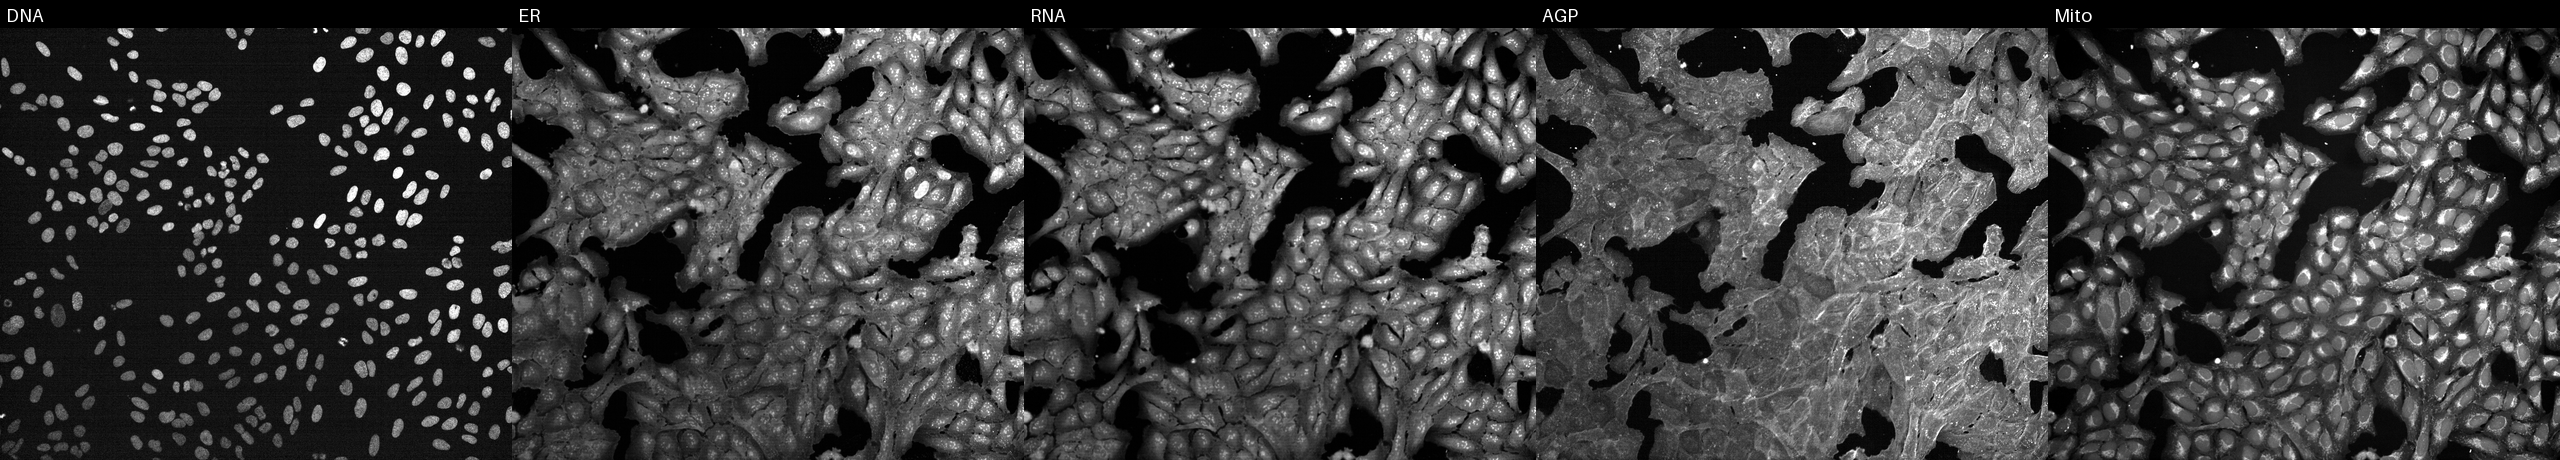
Channels (left→right): DNA (nuclei); ER (endoplasmic reticulum); RNA (nucleoli and cytoplasmic RNA); AGP (actin cytoskeleton, Golgi, and plasma membrane); Mito (mitochondria). U2OS osteosarcoma cells treated with a small-molecule compound (InChIKey BNFRJXLZYUTIII-UHFFFAOYSA-N) [SMILES: Cc1cc(C)cc(NC(=O)Cc2ccc(OC(C)(C)C(=O)O)cc2)c1] (JUMP id JCP2022_007419). Cell Painting assay, JUMP-CP dataset.